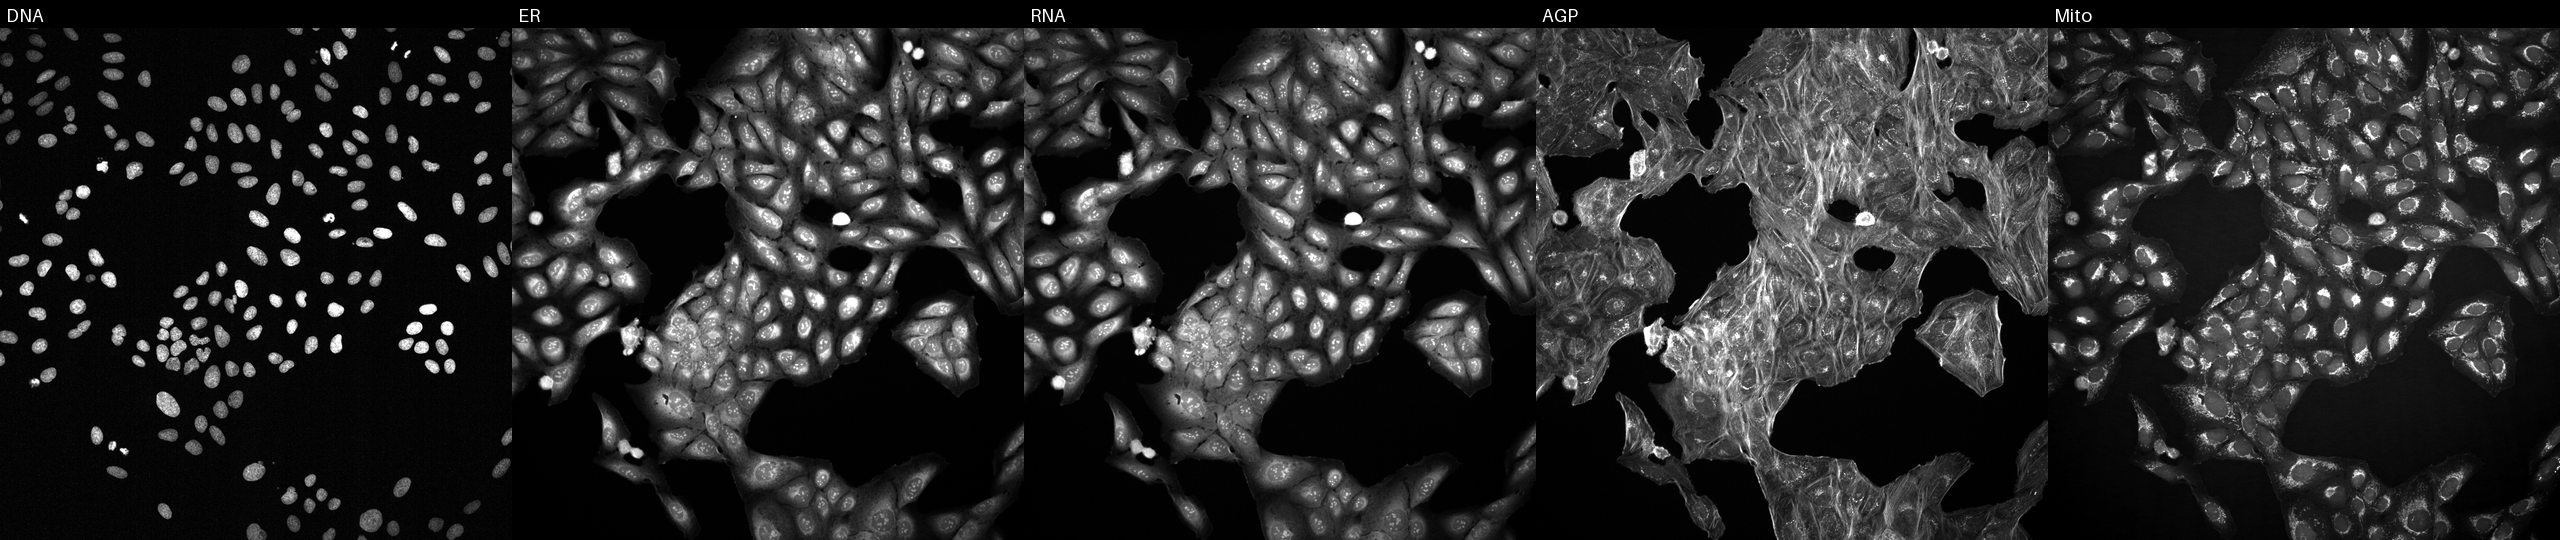
JUMP Cell Painting — TARGET2 plate. U2OS cells perturbed with a small-molecule compound (InChIKey HKQYGTCOTHHOMP-UHFFFAOYSA-N) [SMILES: COc1ccc(-c2coc3cc(O)ccc3c2=O)cc1] (JUMP id JCP2022_030831). Channels (left→right): DNA, ER, RNA, AGP, and Mito. Source 2, plate 1053600674, well P16.